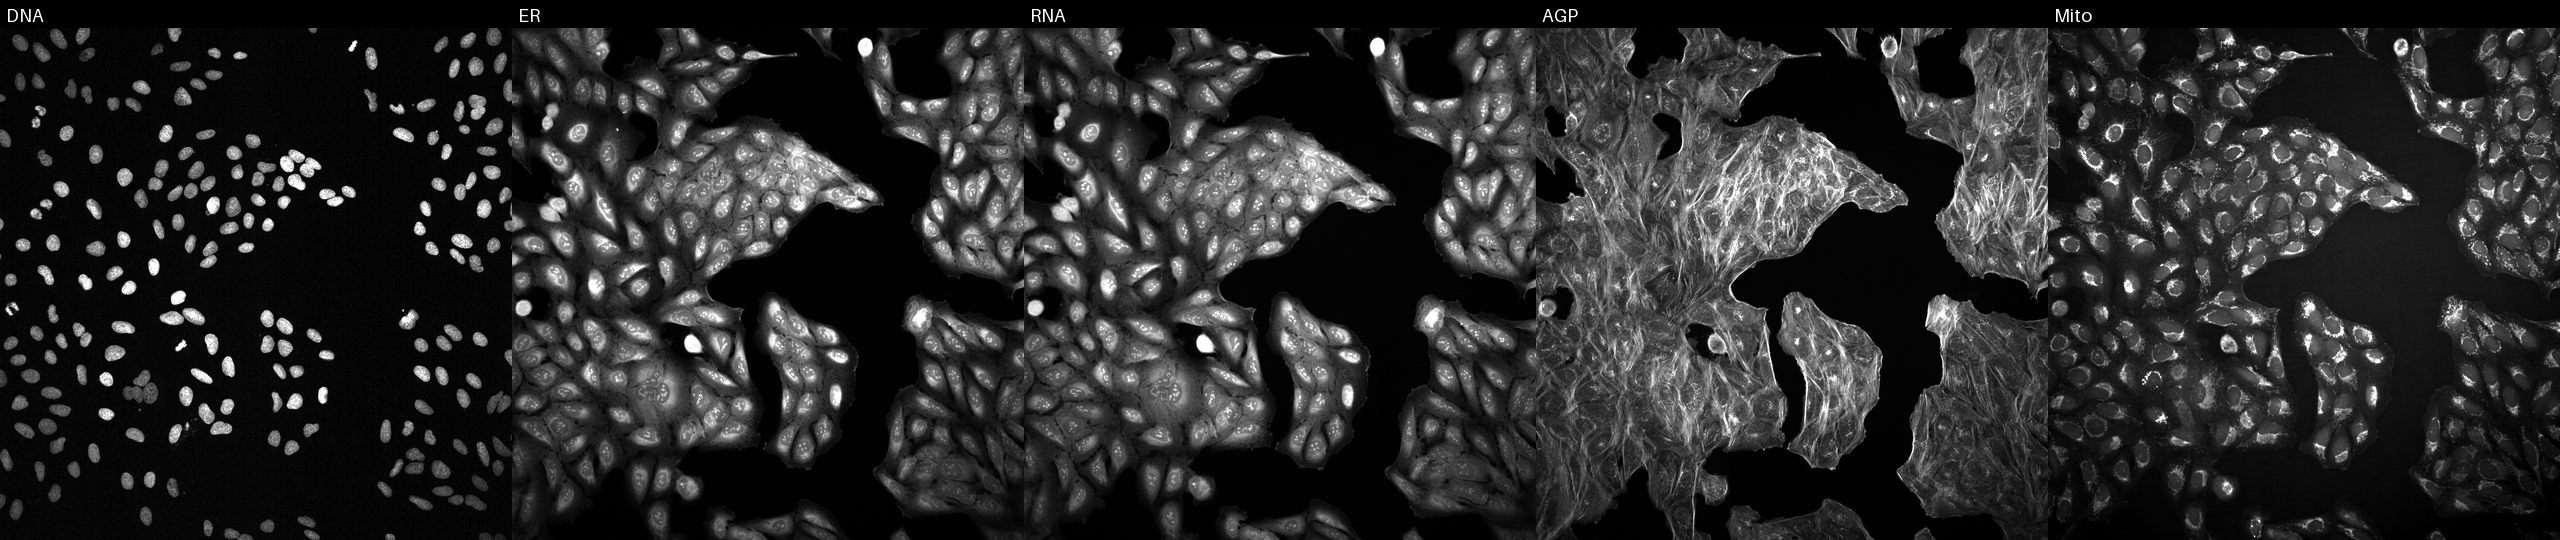
High-content fluorescence microscopy (Cell Painting). Cell line: U2OS. Perturbation: perturbed with a small-molecule compound. Channels (left→right): DNA, ER, RNA, AGP, and Mito.